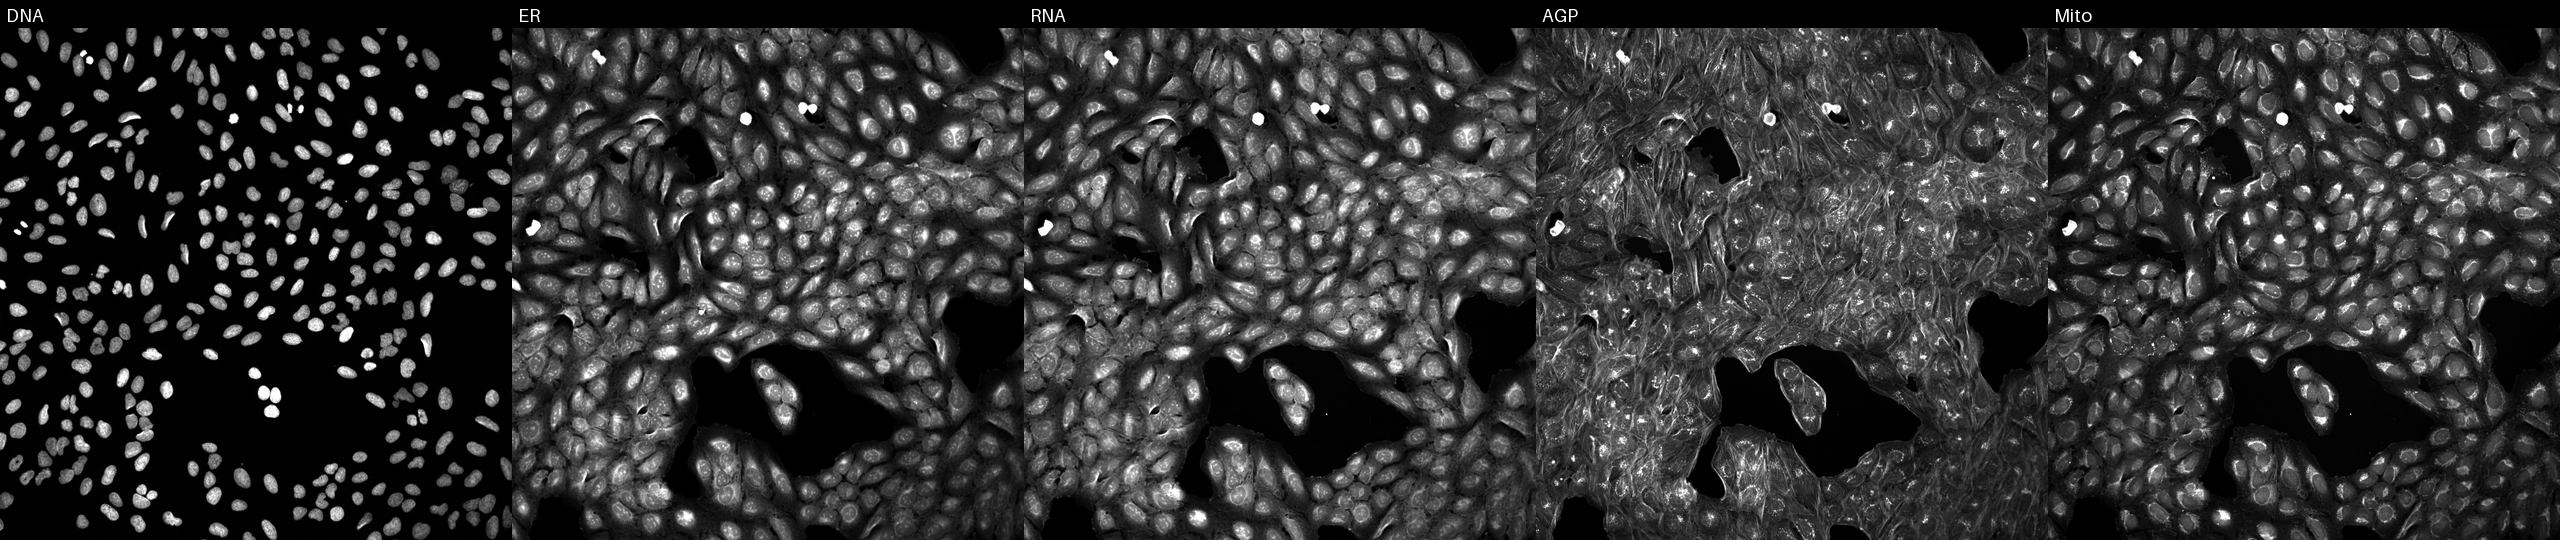
This image strip shows the five Cell Painting channels for a single field of U2OS cells exposed to a small-molecule compound [SMILES: Cn1c(=O)c(=O)n(C)c2cc(S(=O)(=O)NCCc3ccccc3)ccc21]. The five panels, left to right, show DNA, ER, RNA, AGP, and Mito.